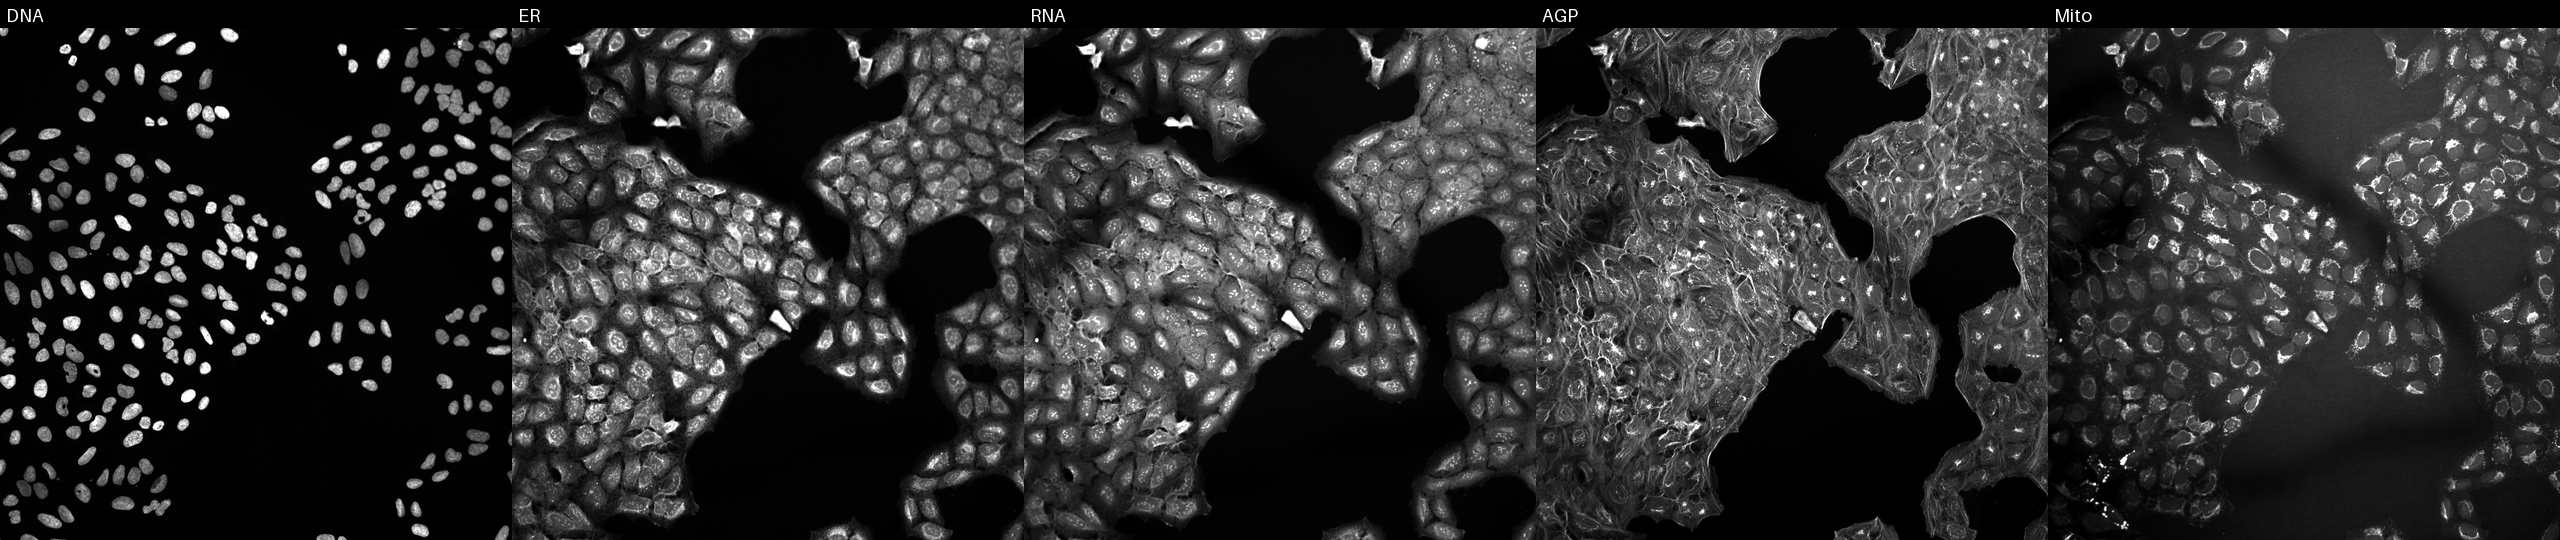
JUMP Cell Painting — COMPOUND plate. U2OS cells treated with a small-molecule compound [SMILES: COc1ccccc1OCC(=O)N=c1[nH]c(-c2cccc(C(F)(F)F)c2)cs1]. The five panels, left to right, show DNA (nuclei); ER (endoplasmic reticulum); RNA (nucleoli and cytoplasmic RNA); AGP (actin cytoskeleton, Golgi, and plasma membrane); Mito (mitochondria). Source 10, plate Dest210531-152324, well E11.